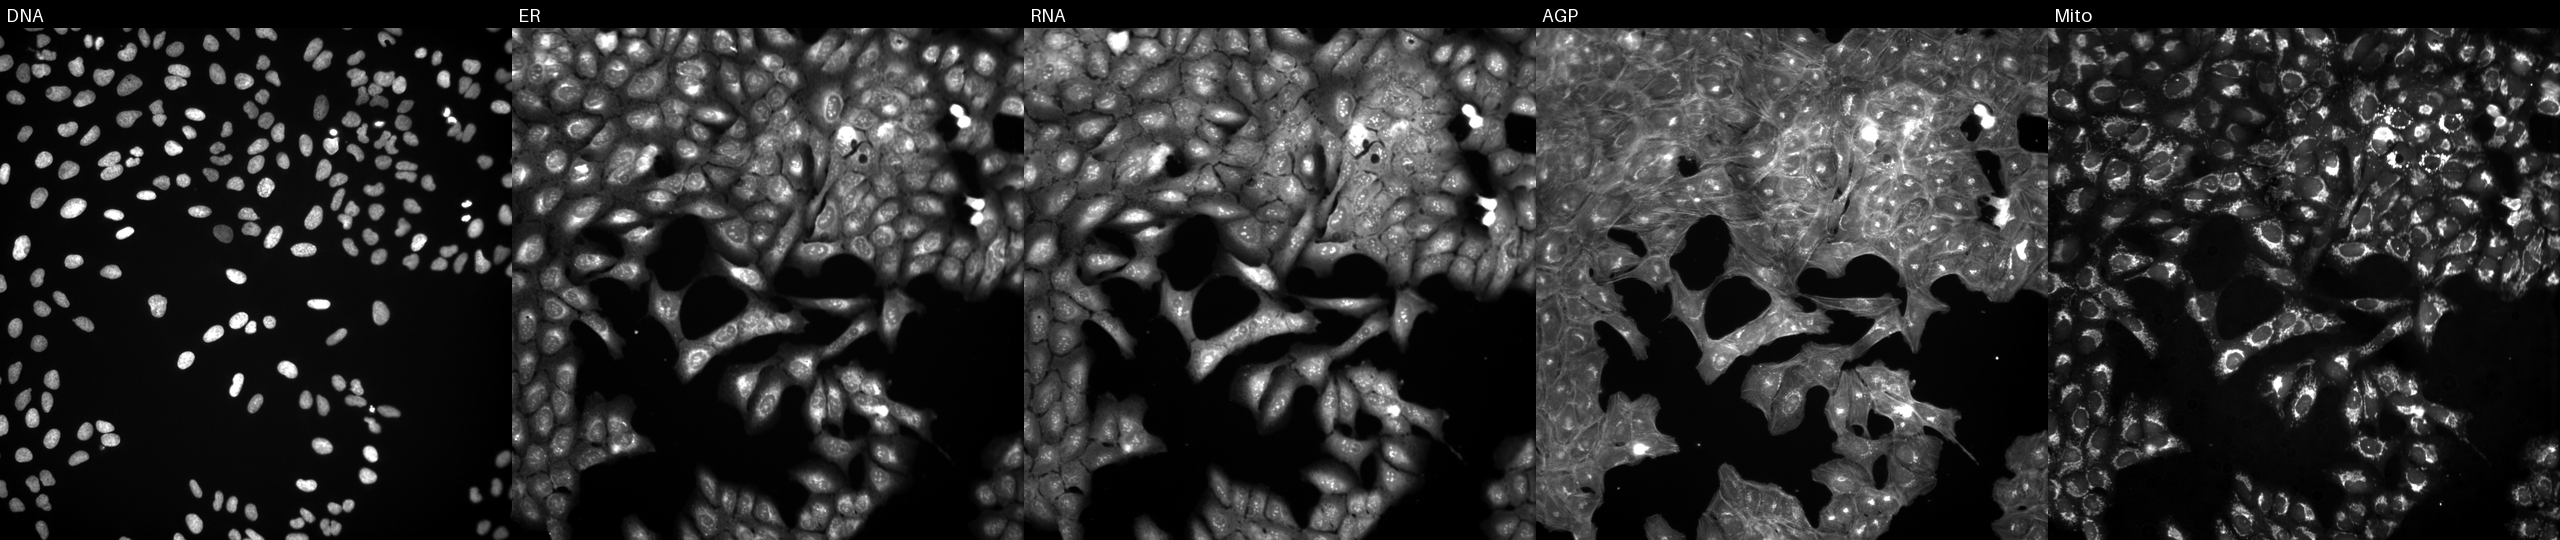
High-content fluorescence microscopy (Cell Painting). Cell line: U2OS. Perturbation: exposed to a small-molecule compound (InChIKey BDNFQGRSKSQXRI-UHFFFAOYSA-N) (JUMP id JCP2022_005628). The five panels, left to right, show DNA (nuclei); ER (endoplasmic reticulum); RNA (nucleoli and cytoplasmic RNA); AGP (actin cytoskeleton, Golgi, and plasma membrane); Mito (mitochondria). Source 3, plate JCPQC053, well J24.